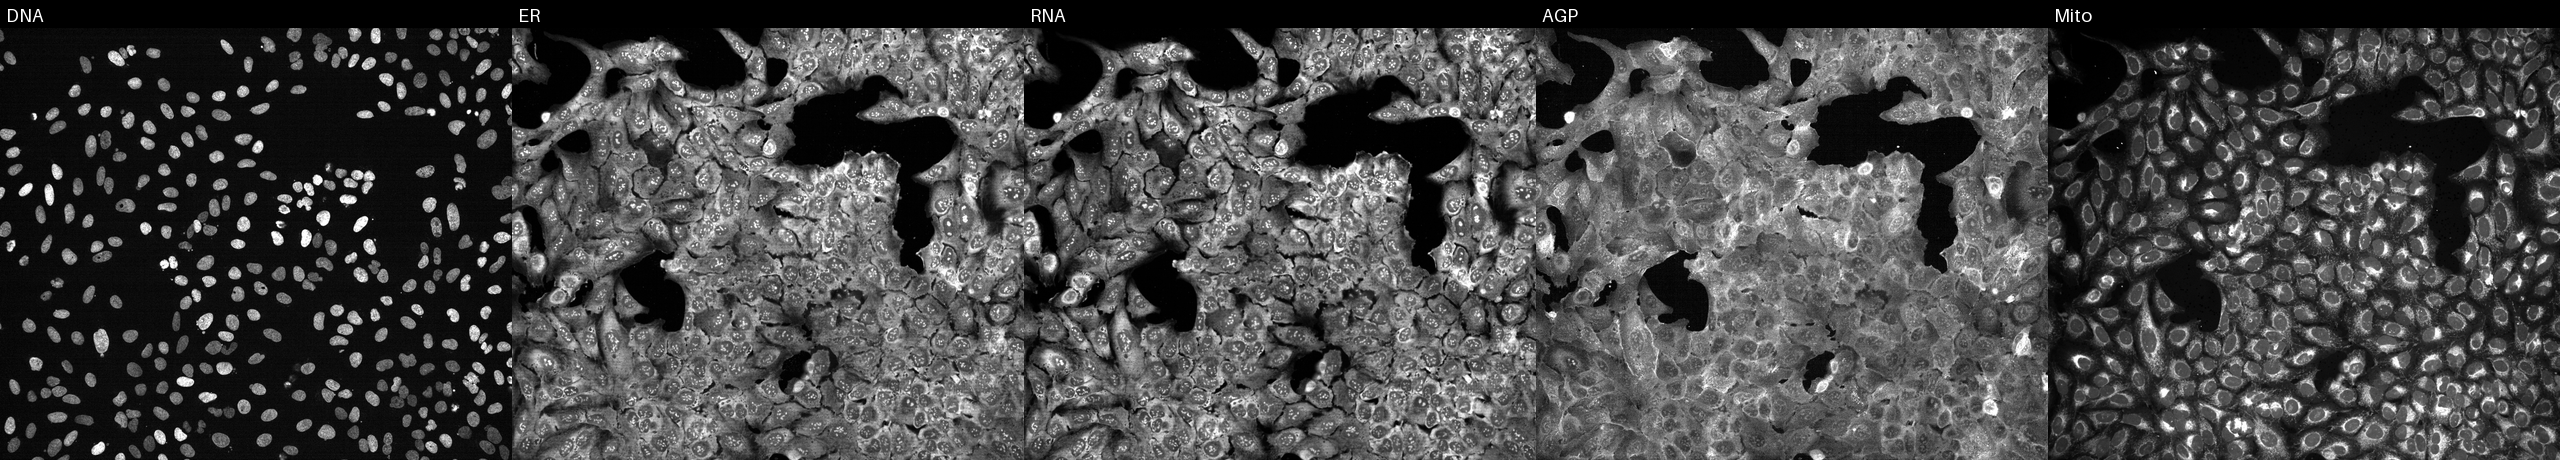
High-content fluorescence microscopy (Cell Painting). Cell line: U2OS. Perturbation: following CRISPR knockout of CD72. The five panels, left to right, show Hoechst 33342, concanavalin A, SYTO 14, phalloidin and WGA, MitoTracker. Source 13, plate CP-CC9-R2-02, well E13.